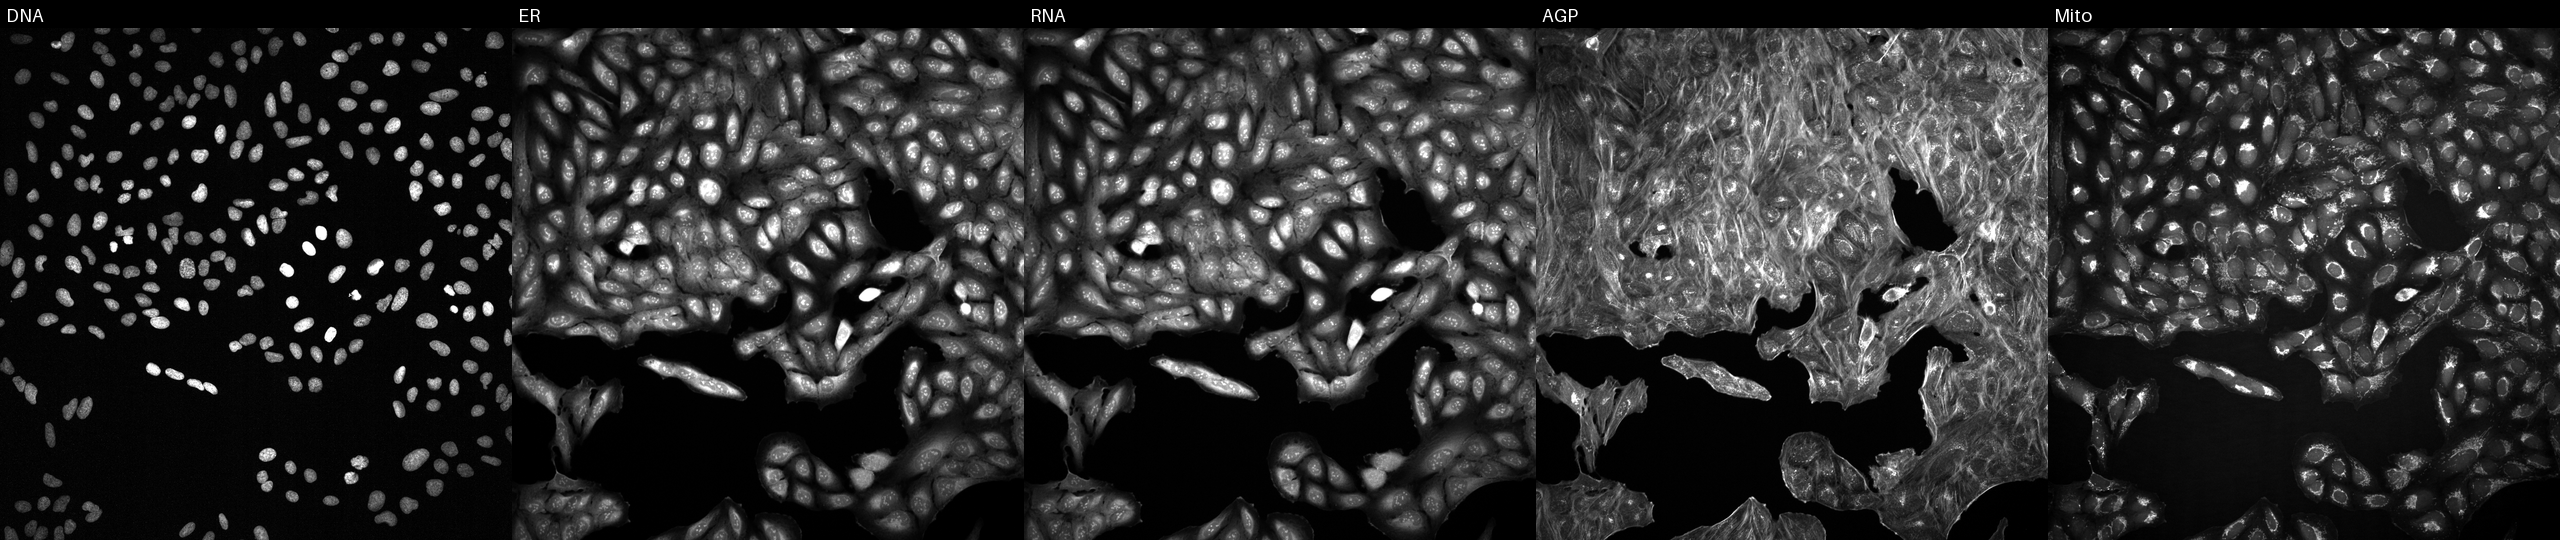
This image strip shows the five Cell Painting channels for a single field of U2OS cells with an unidentified perturbation (not annotated in JUMP metadata). The five panels, left to right, show DNA, ER, RNA, AGP, and Mito.